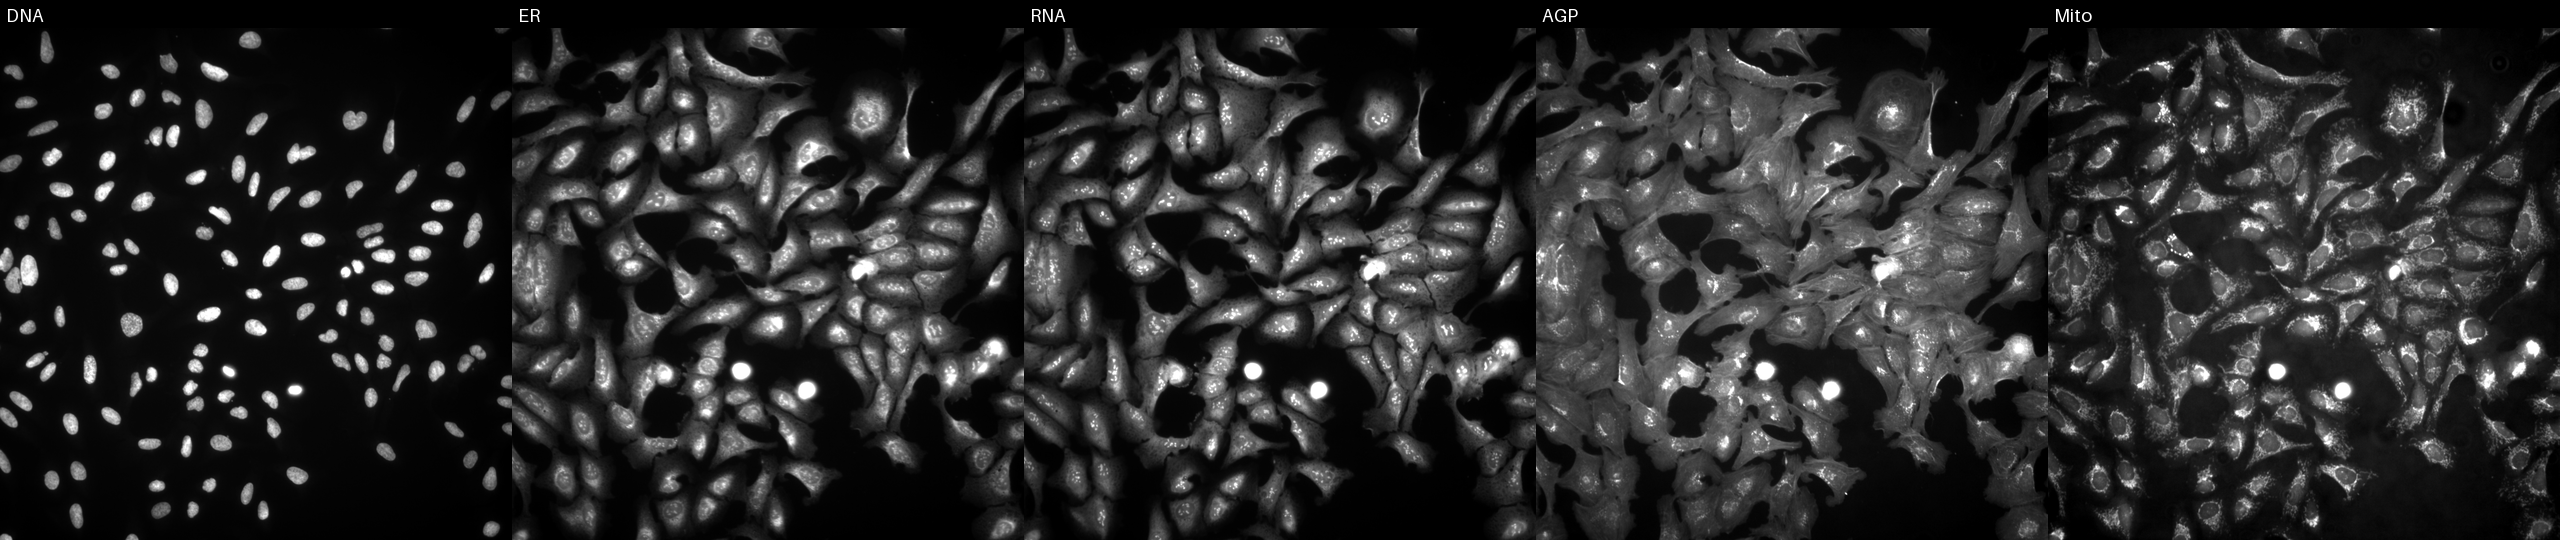
JUMP Cell Painting — ORF plate. U2OS cells with IMMP2L overexpressed (ORF) (JUMP id JCP2022_911897). Channels (left→right): Hoechst 33342, concanavalin A, SYTO 14, phalloidin and WGA, MitoTracker. Source 4, plate BR00123509, well L13.